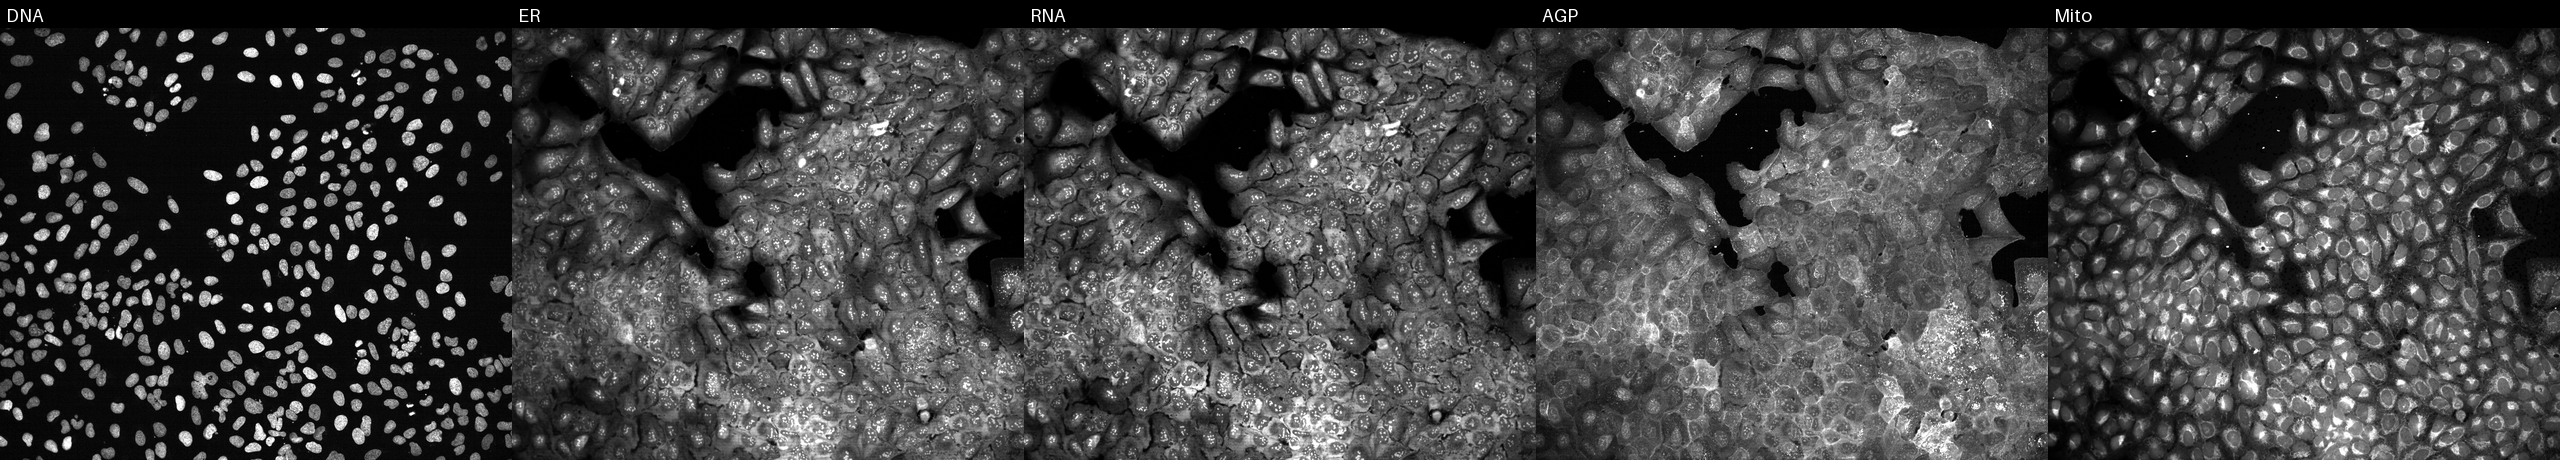
From left to right: DNA (nuclei); ER (endoplasmic reticulum); RNA (nucleoli and cytoplasmic RNA); AGP (actin cytoskeleton, Golgi, and plasma membrane); Mito (mitochondria). U2OS osteosarcoma cells CRISPR-edited to disrupt HMGCS1. Cell Painting assay, JUMP-CP dataset. Source 13, plate CP-CC9-R5-01, well B20.